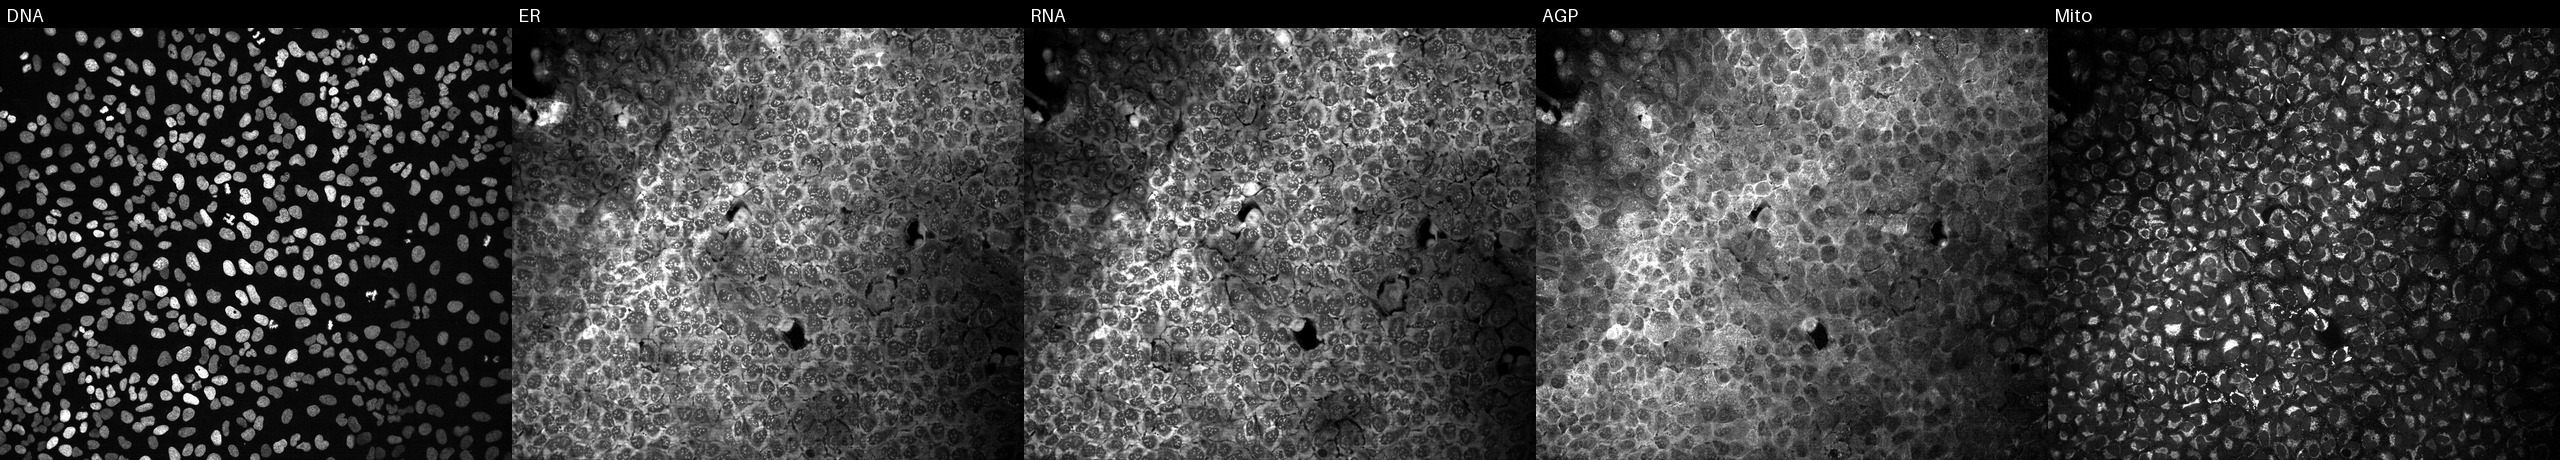
High-content fluorescence microscopy (Cell Painting). Cell line: U2OS. Perturbation: treated with DMSO vehicle only (negative control) (JUMP id JCP2022_033924). From left to right: DNA, ER, RNA, AGP, and Mito. Source 13, plate CP-CC9-R3-01, well N23.